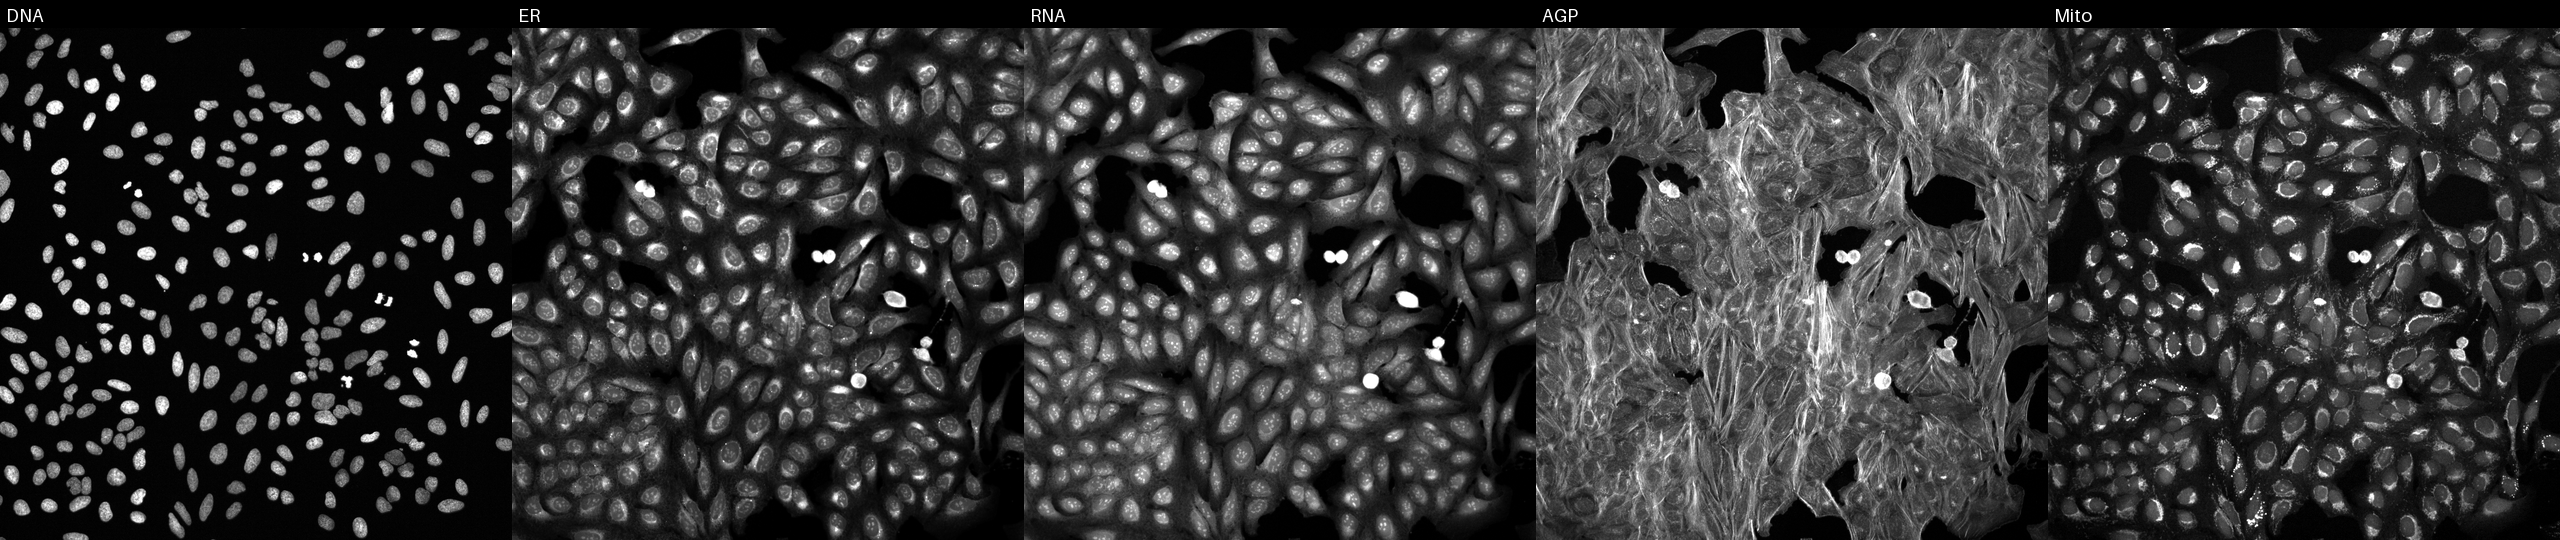
Five-channel Cell Painting image of U2OS cells treated with DMSO vehicle only (negative control). Panels show, left to right, DNA, ER, RNA, AGP, and Mito.